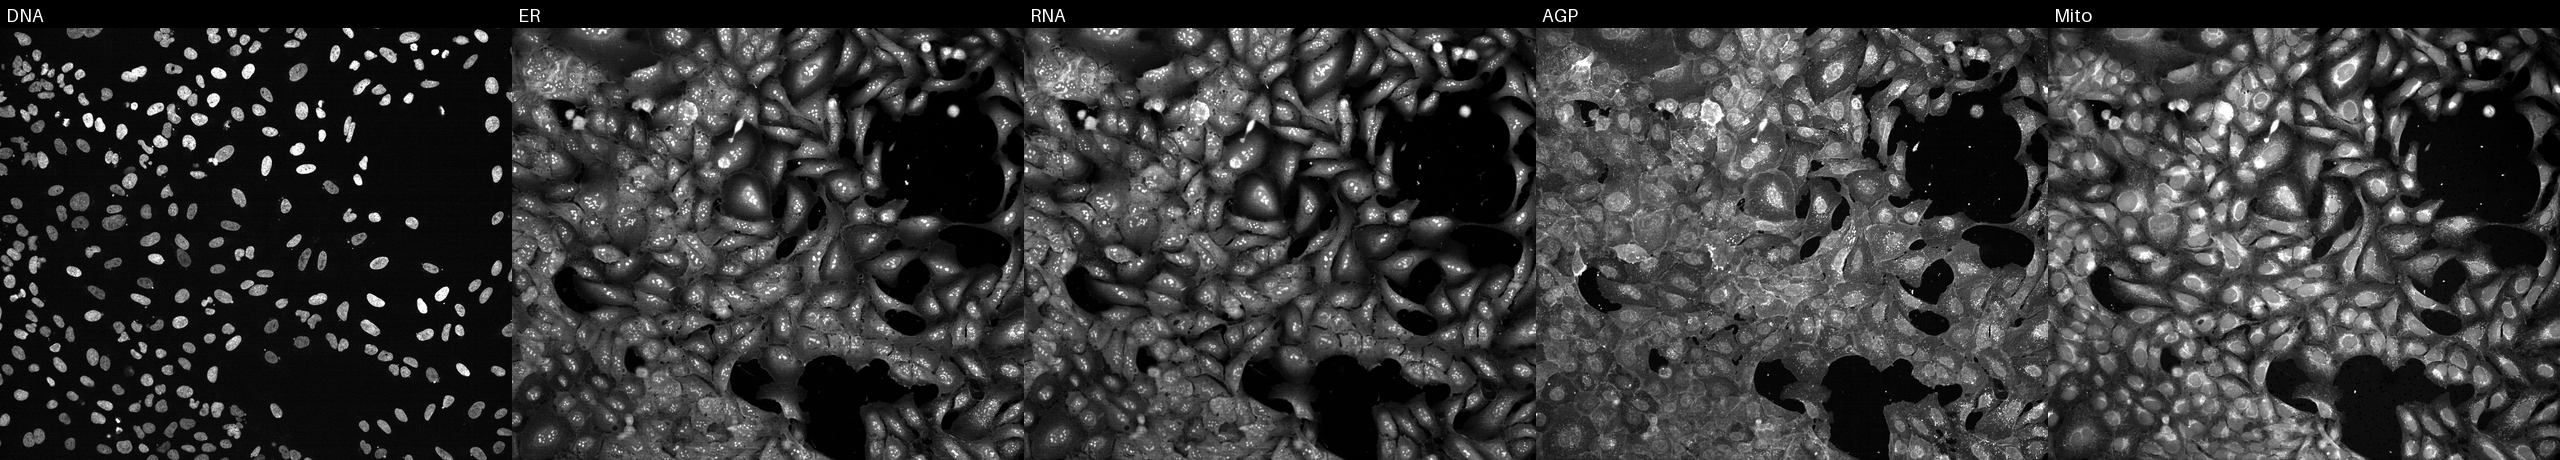
This image strip shows the five Cell Painting channels for a single field of U2OS cells CRISPR-edited to disrupt ANXA9 (JUMP id JCP2022_800497). From left to right: DNA, ER, RNA, AGP, and Mito.